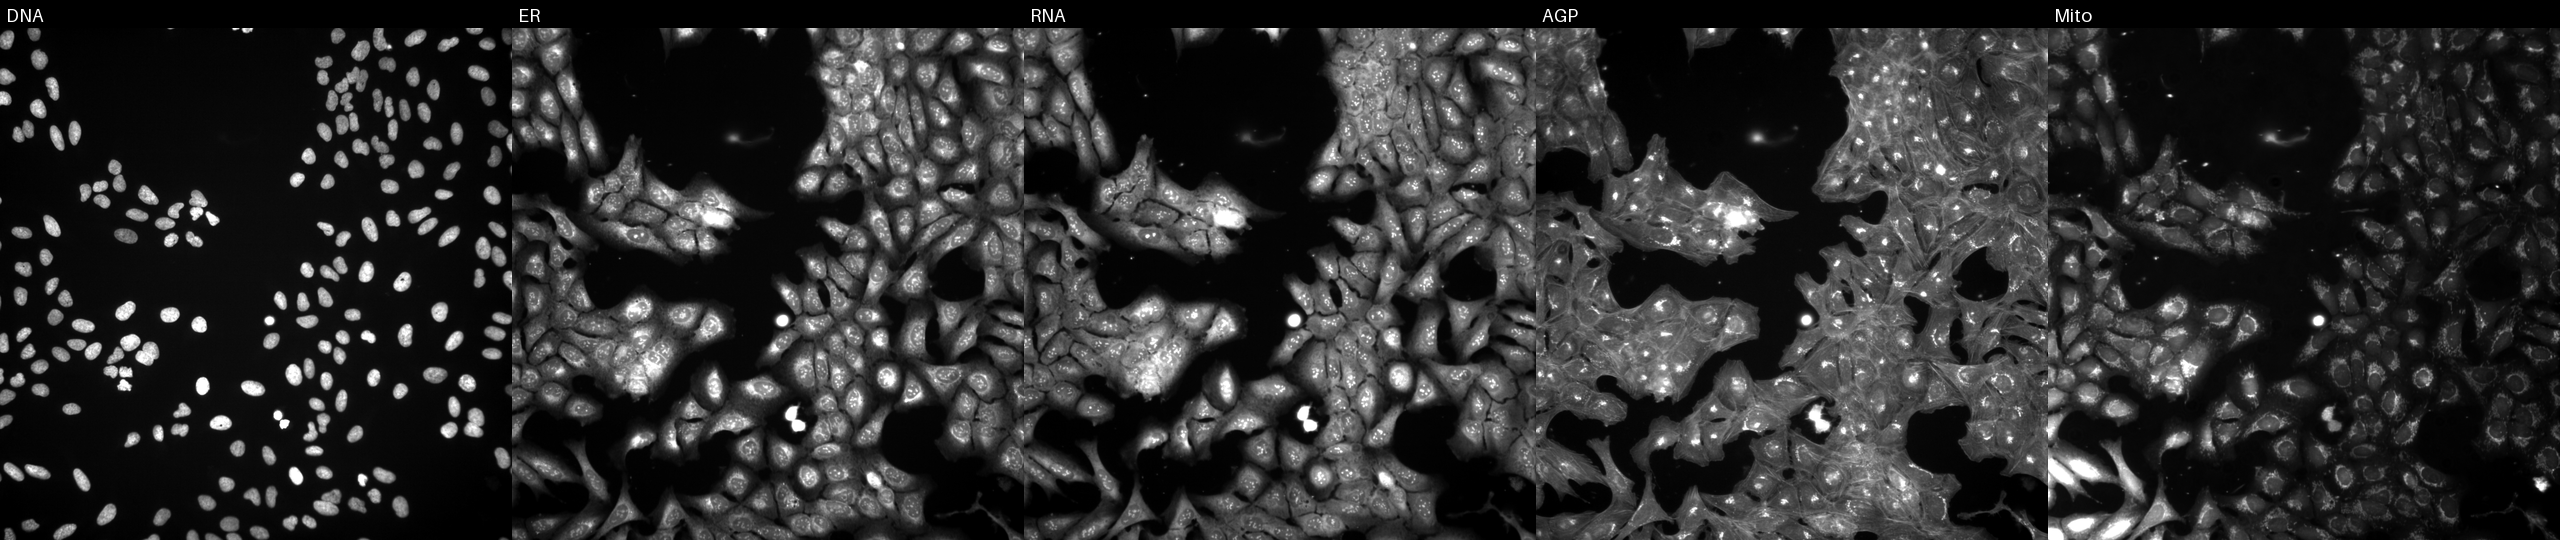
Channels (left→right): DNA, ER, RNA, AGP, and Mito. U2OS osteosarcoma cells treated with DMSO vehicle only (negative control). Cell Painting assay, JUMP-CP dataset. Source 3, plate JCPQC052, well H09.